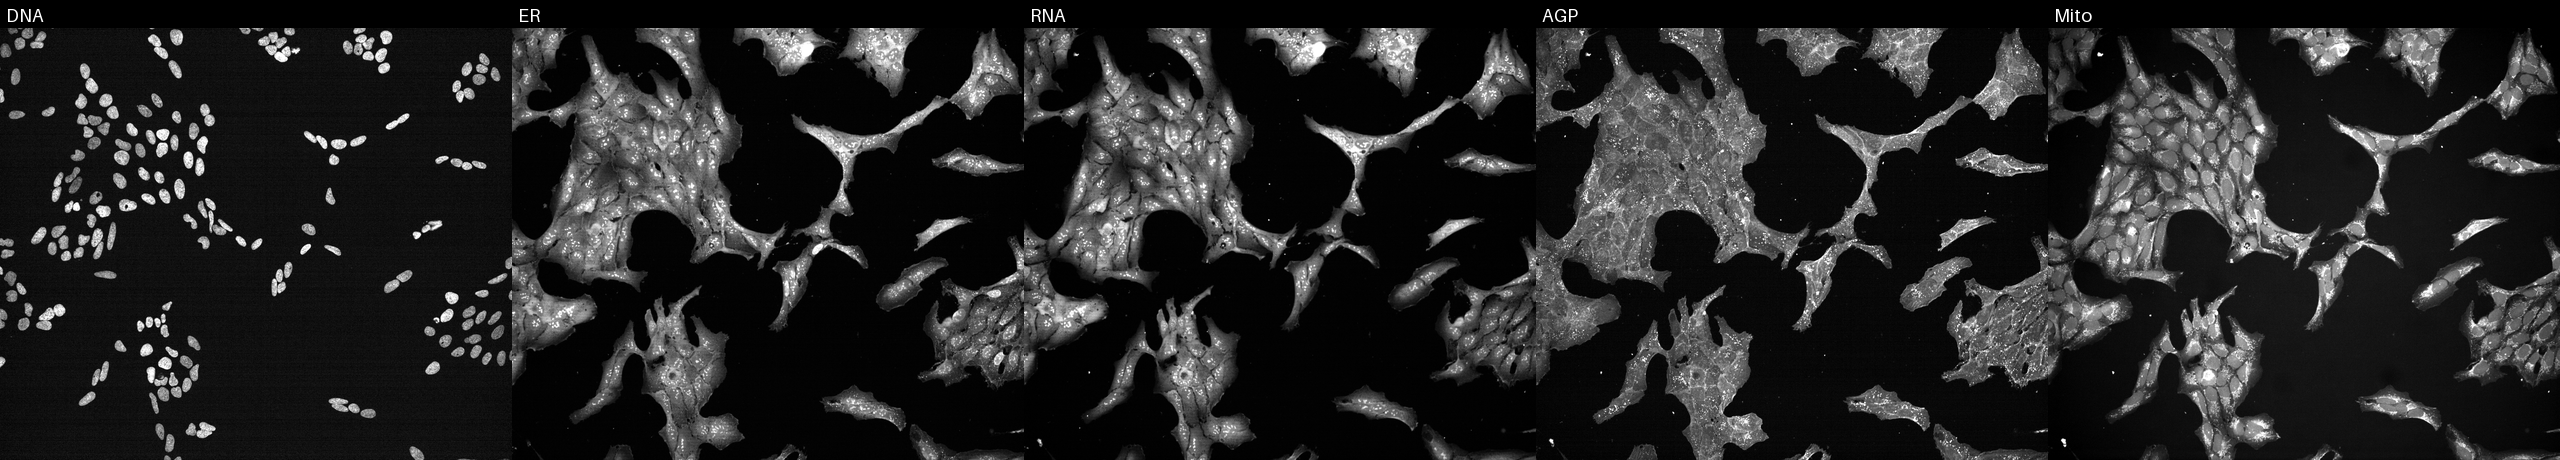
Five-channel Cell Painting image of U2OS cells treated with a small-molecule compound (InChIKey CDMGBJANTYXAIV-UHFFFAOYSA-N). Panels show, left to right, DNA, ER, RNA, AGP, and Mito.